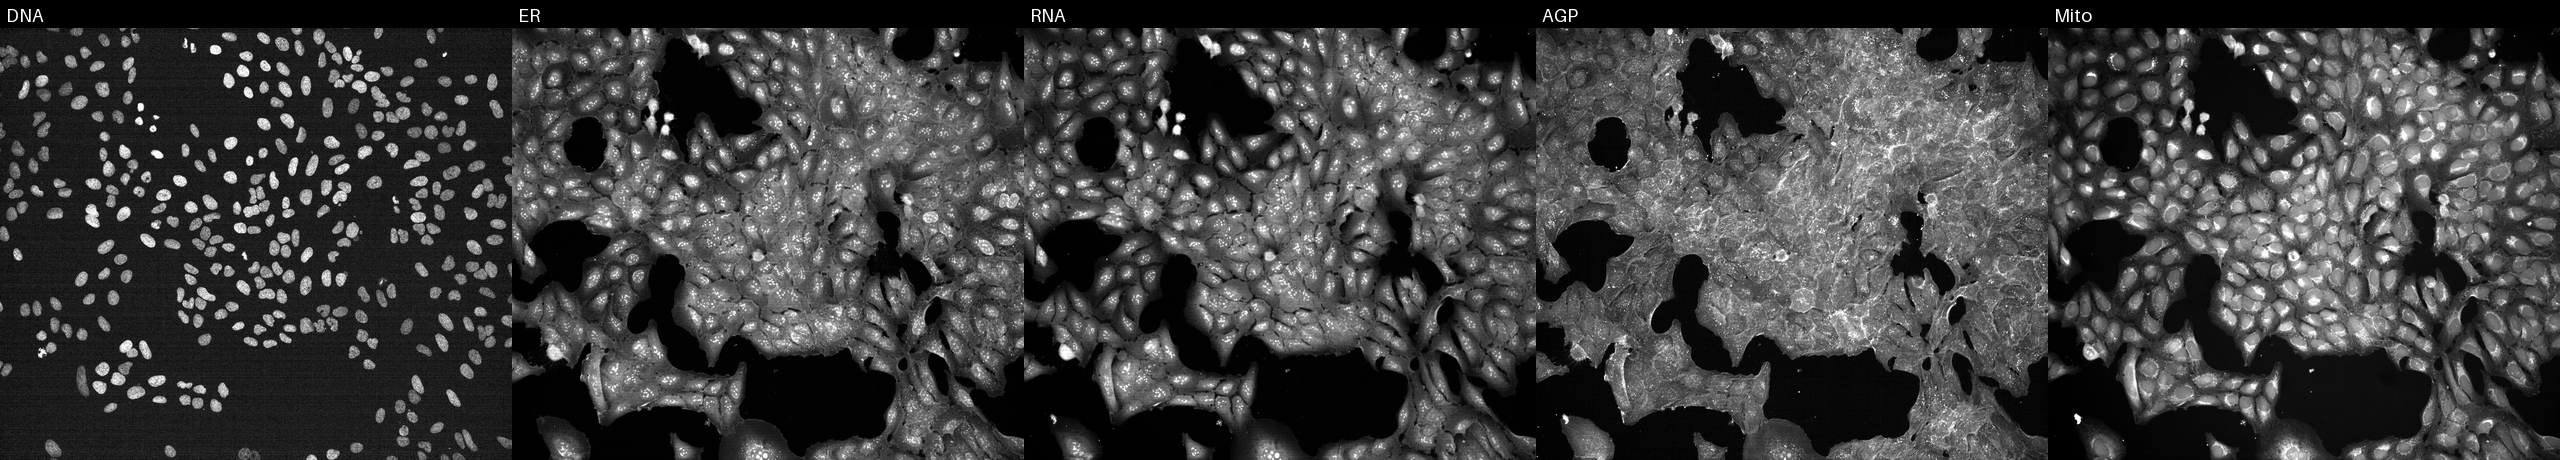
This image strip shows the five Cell Painting channels for a single field of U2OS cells treated with DMSO vehicle only (negative control). The five panels, left to right, show DNA (nuclei); ER (endoplasmic reticulum); RNA (nucleoli and cytoplasmic RNA); AGP (actin cytoskeleton, Golgi, and plasma membrane); Mito (mitochondria).